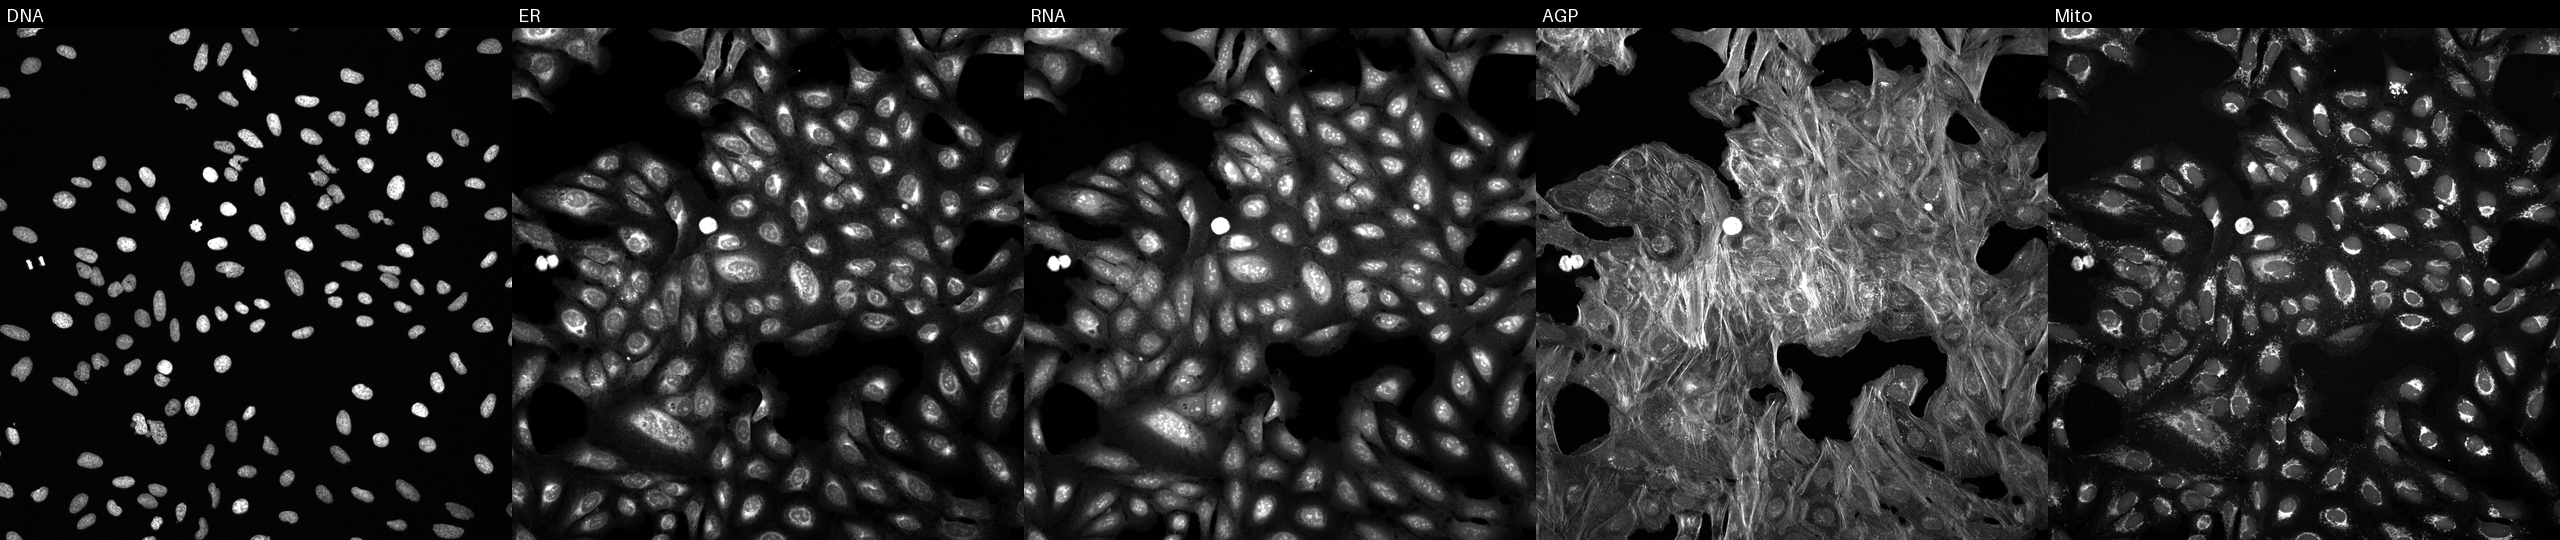
U2OS cells, Cell Painting assay, perturbed with a small-molecule compound (InChIKey UMRKSVGOAXFNBM-UHFFFAOYSA-N) [SMILES: Cc1sc2ncnc(N3CCCC(c4nnc5ccccn45)C3)c2c1C]. The five panels, left to right, show DNA (nuclei); ER (endoplasmic reticulum); RNA (nucleoli and cytoplasmic RNA); AGP (actin cytoskeleton, Golgi, and plasma membrane); Mito (mitochondria). Each panel is percentile-stretched 16-bit fluorescence.